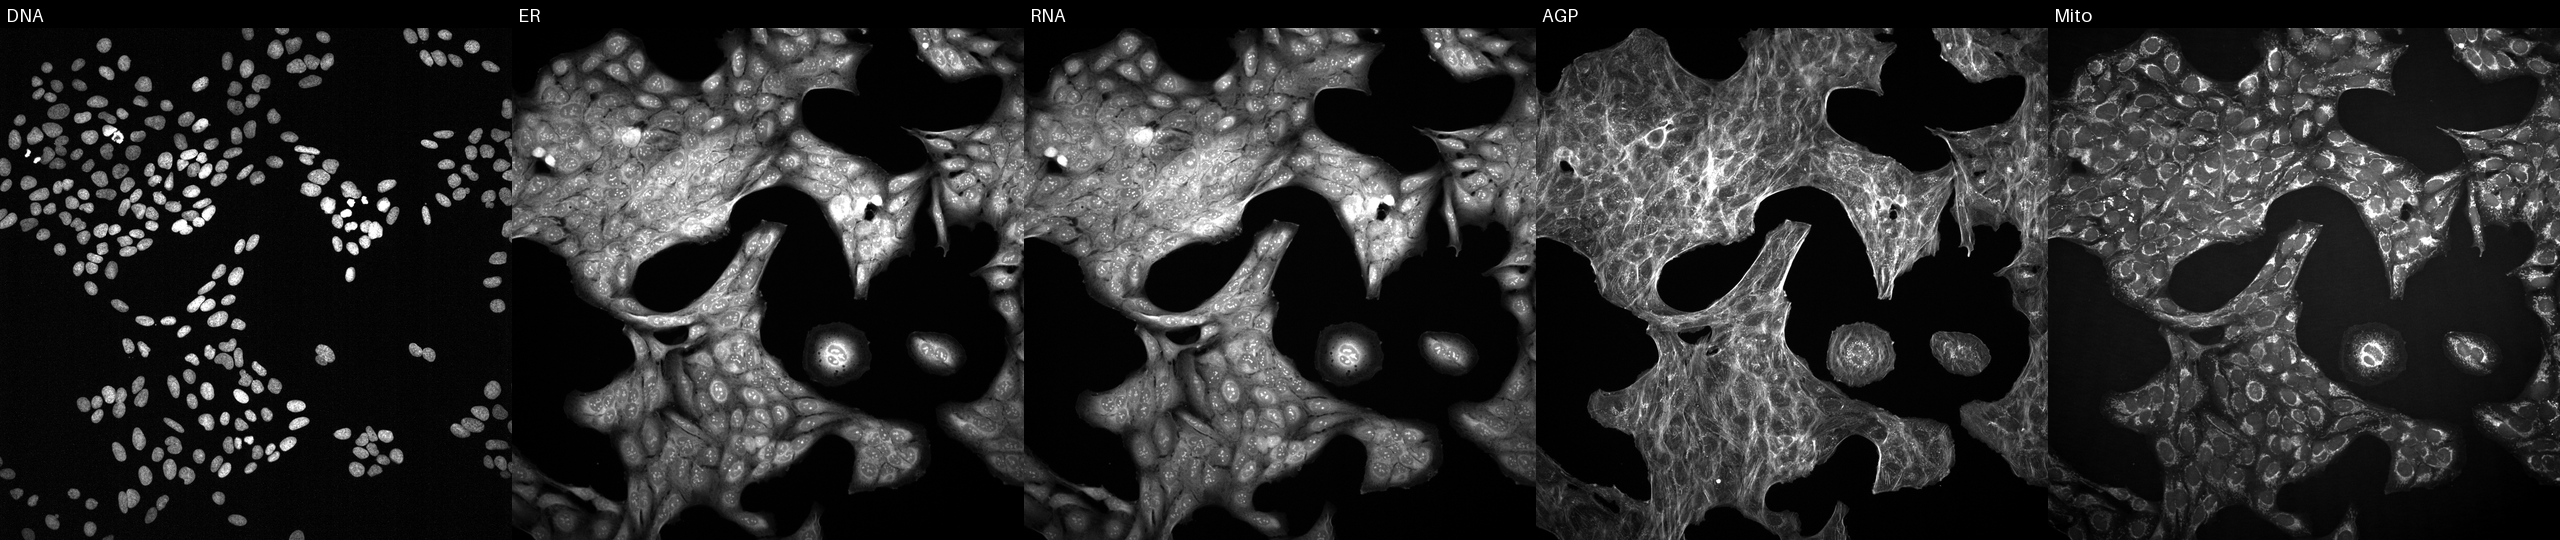
This image strip shows the five Cell Painting channels for a single field of U2OS cells treated with LY2109761 (positive-control compound) (JUMP id JCP2022_035095). From left to right: DNA (nuclei); ER (endoplasmic reticulum); RNA (nucleoli and cytoplasmic RNA); AGP (actin cytoskeleton, Golgi, and plasma membrane); Mito (mitochondria).